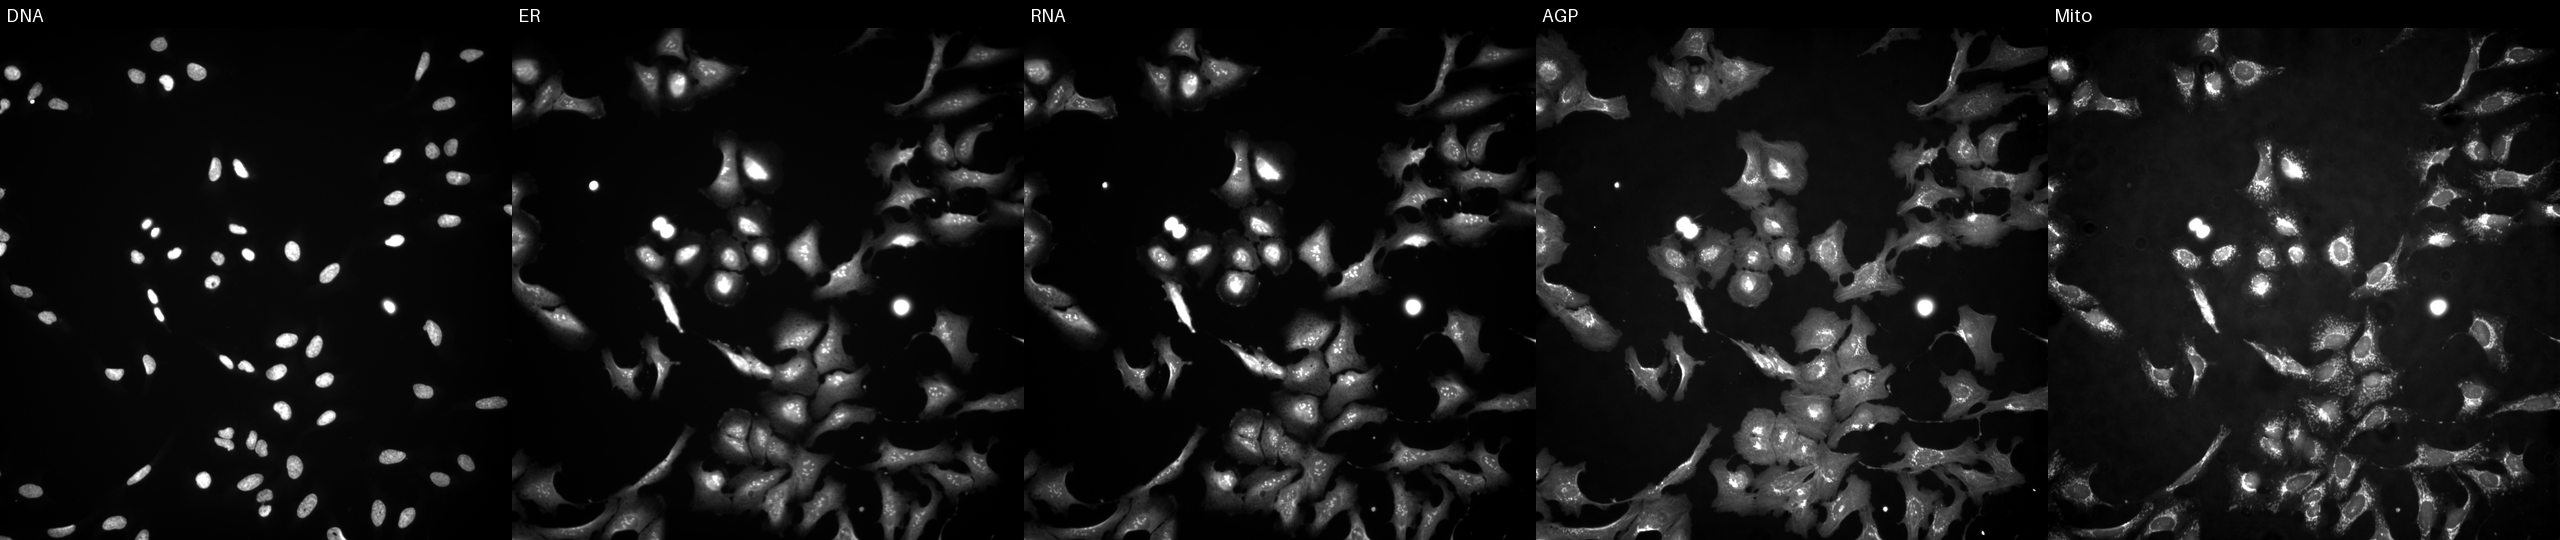
This image strip shows the five Cell Painting channels for a single field of U2OS cells transduced with an ORF construct for ZFYVE27 (JUMP id JCP2022_912187). From left to right: DNA (nuclei); ER (endoplasmic reticulum); RNA (nucleoli and cytoplasmic RNA); AGP (actin cytoskeleton, Golgi, and plasma membrane); Mito (mitochondria). Source 4, plate BR00117035, well I06.